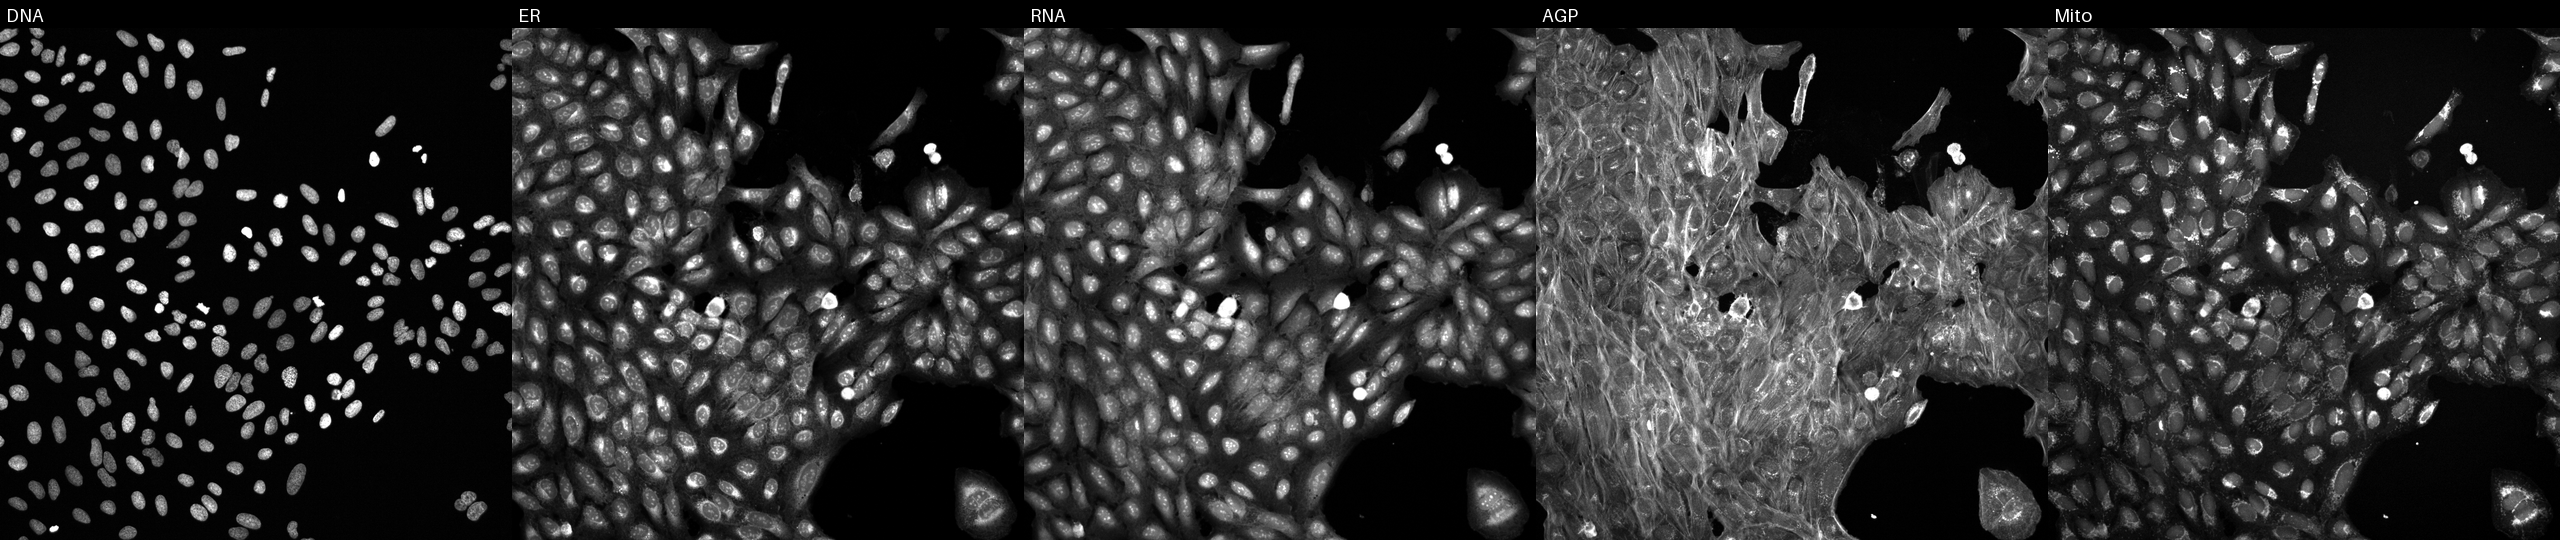
This image strip shows the five Cell Painting channels for a single field of U2OS cells exposed to a small-molecule compound (JUMP id JCP2022_077046). The five panels, left to right, show DNA, ER, RNA, AGP, and Mito. Source 6, plate 110000294901, well O08.